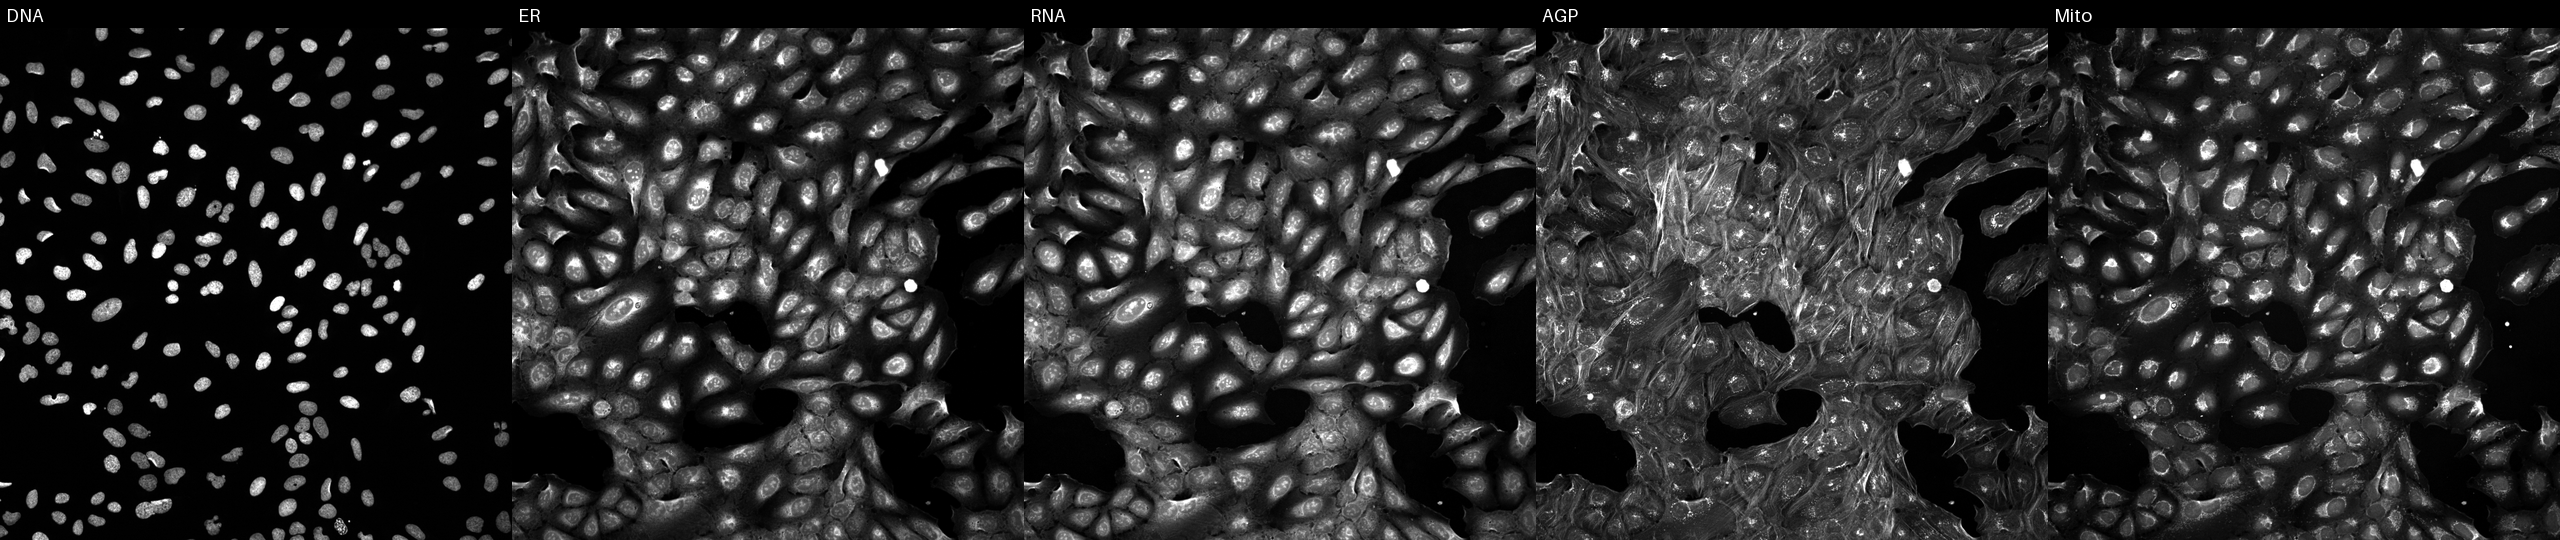
Panels show, left to right, DNA, ER, RNA, AGP, and Mito. U2OS osteosarcoma cells perturbed with a small-molecule compound (InChIKey QQGWEXFLMJGCAL-UHFFFAOYSA-N). Cell Painting assay, JUMP-CP dataset. Source 5, plate ACPJUM051, well J05.